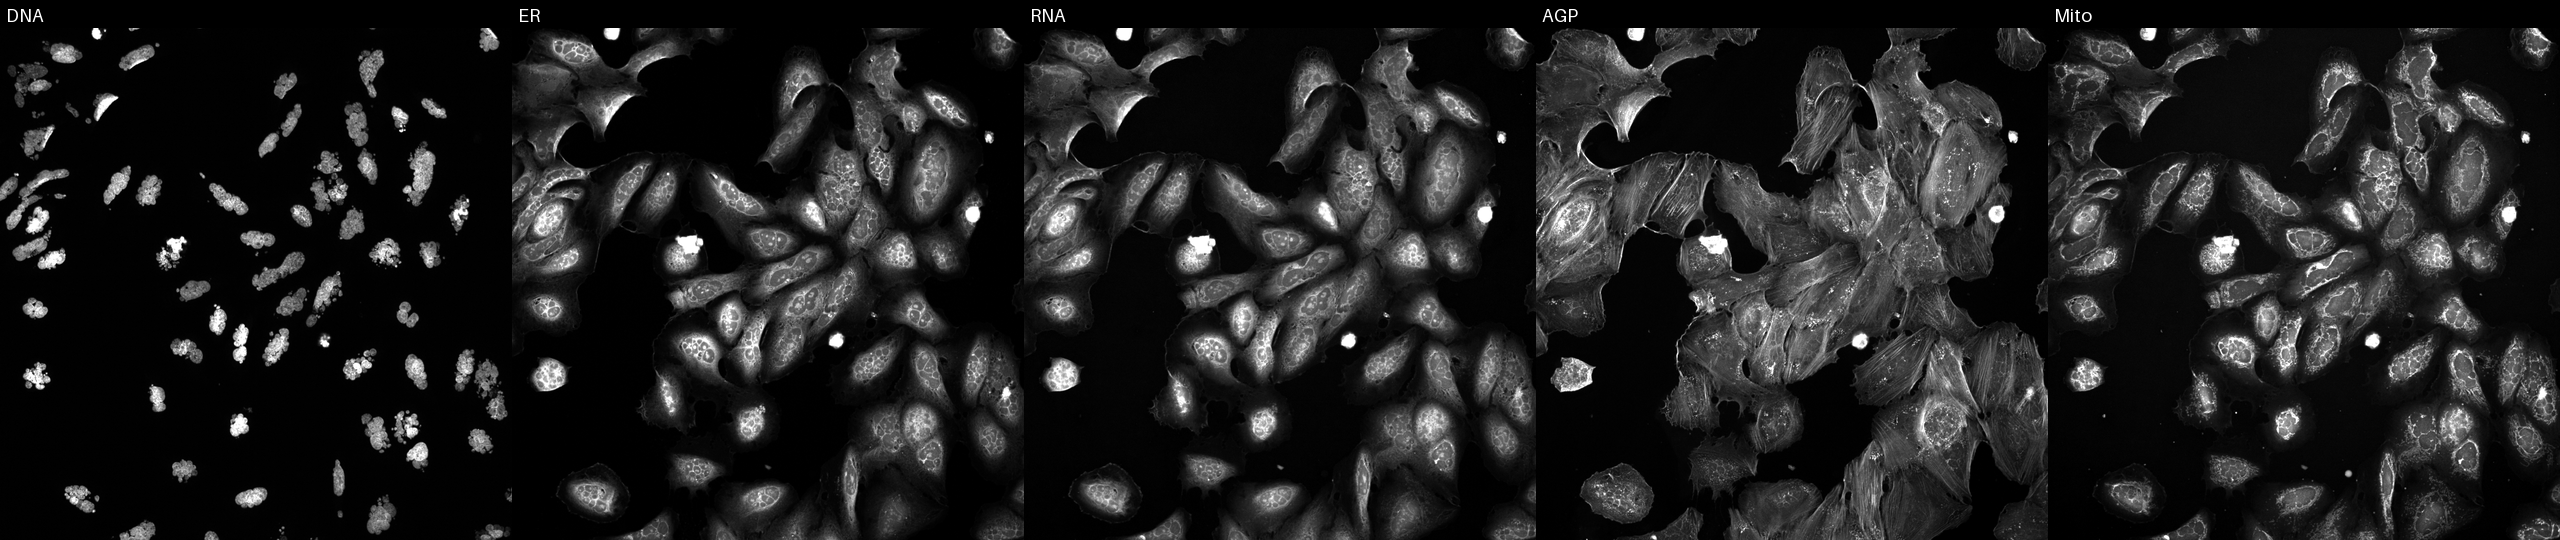
U2OS cells, Cell Painting assay, exposed to a small-molecule compound (InChIKey QXRSDHAAWVKZLJ-UHFFFAOYSA-N) [SMILES: CC(=Cc1csc(C)n1)C1CC2OC2(C)CCCC(C)C(O)C(C)C(=O)C(C)(C)C(O)CC(=O)O1]. Panels show, left to right, Hoechst 33342, concanavalin A, SYTO 14, phalloidin and WGA, MitoTracker. Each panel is percentile-stretched 16-bit fluorescence.